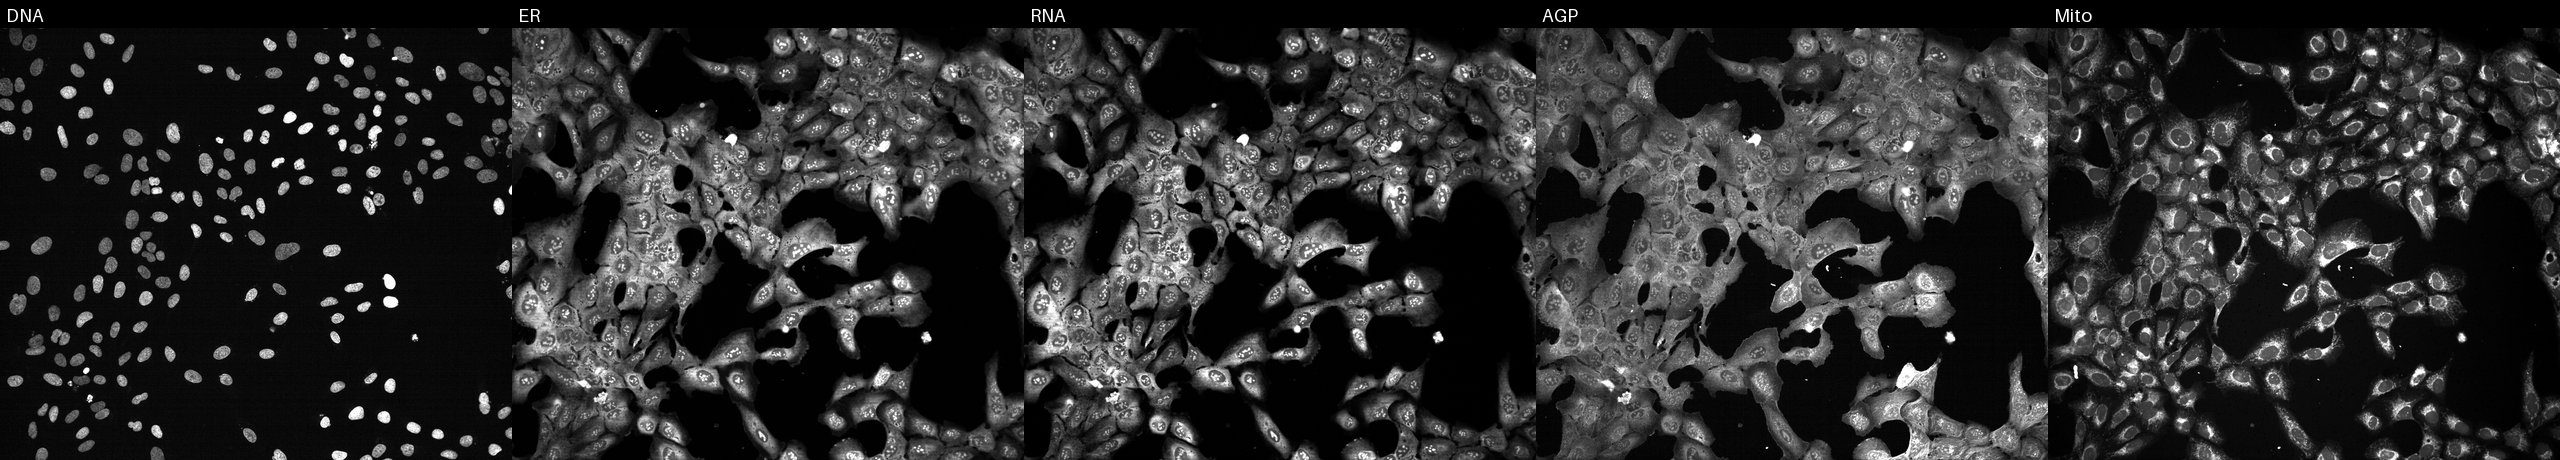
U2OS cells, Cell Painting assay, with EIF3E knocked out by CRISPR. Panels show, left to right, Hoechst 33342, concanavalin A, SYTO 14, phalloidin and WGA, MitoTracker. Each panel is percentile-stretched 16-bit fluorescence. Source 13, plate CP-CC9-R3-02, well G03.